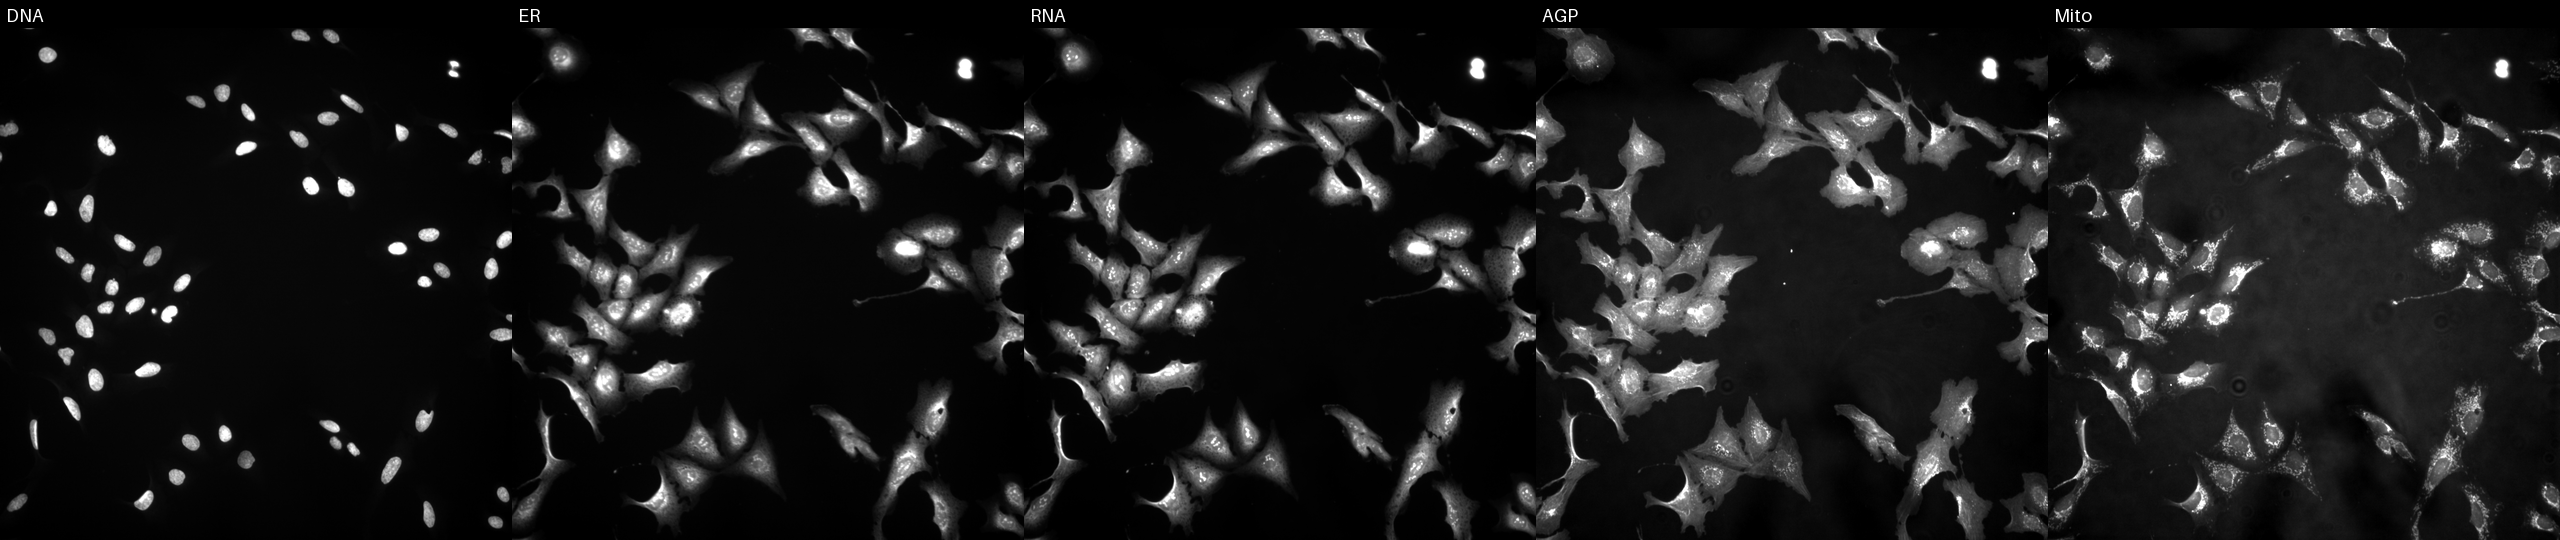
JUMP Cell Painting — ORF plate. U2OS cells overexpressing HLA-G via ORF transduction. From left to right: DNA, ER, RNA, AGP, and Mito.